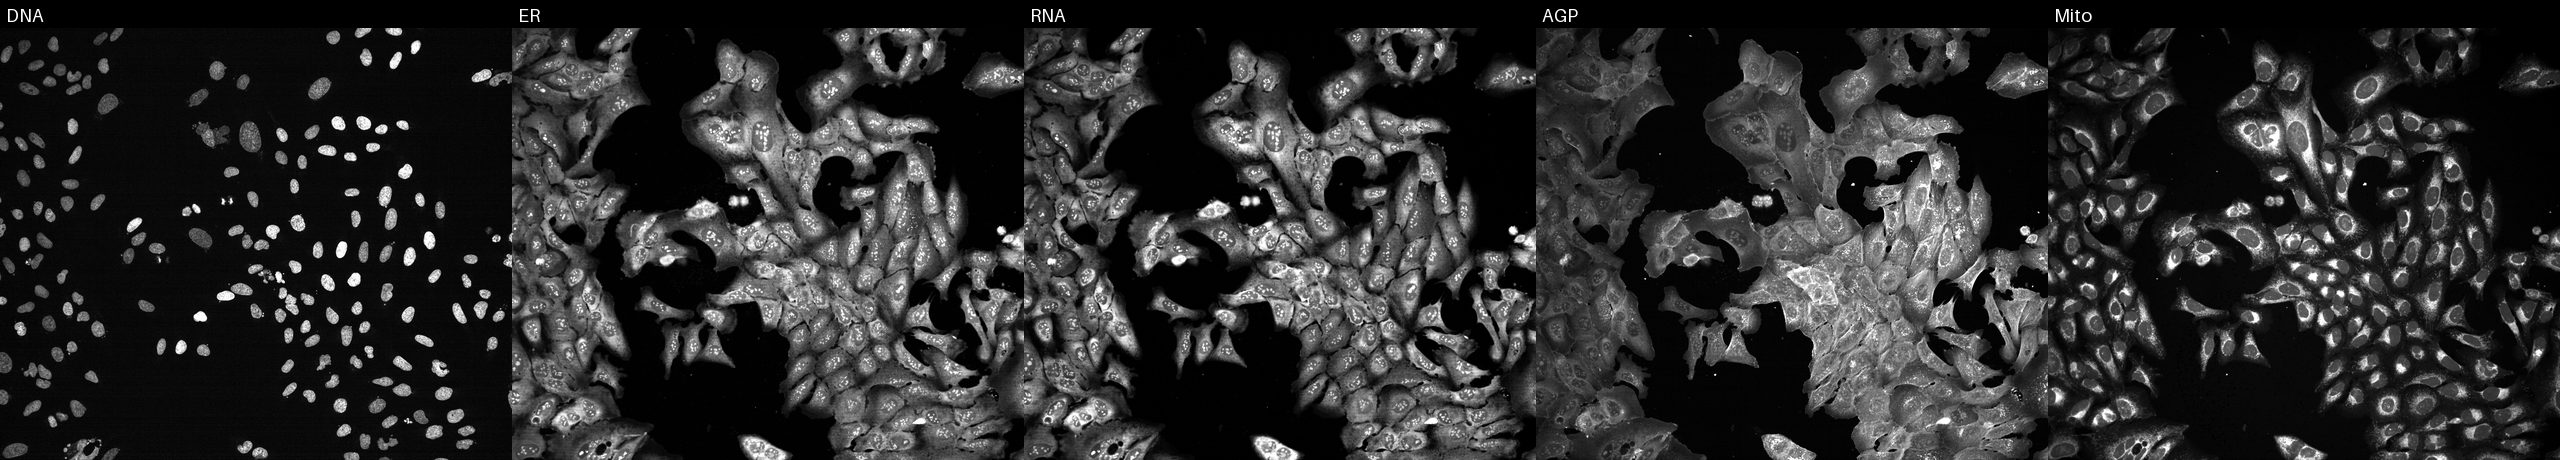
U2OS cells, Cell Painting assay, CRISPR-edited to disrupt BACE1. The five panels, left to right, show Hoechst 33342, concanavalin A, SYTO 14, phalloidin and WGA, MitoTracker. Each panel is percentile-stretched 16-bit fluorescence.